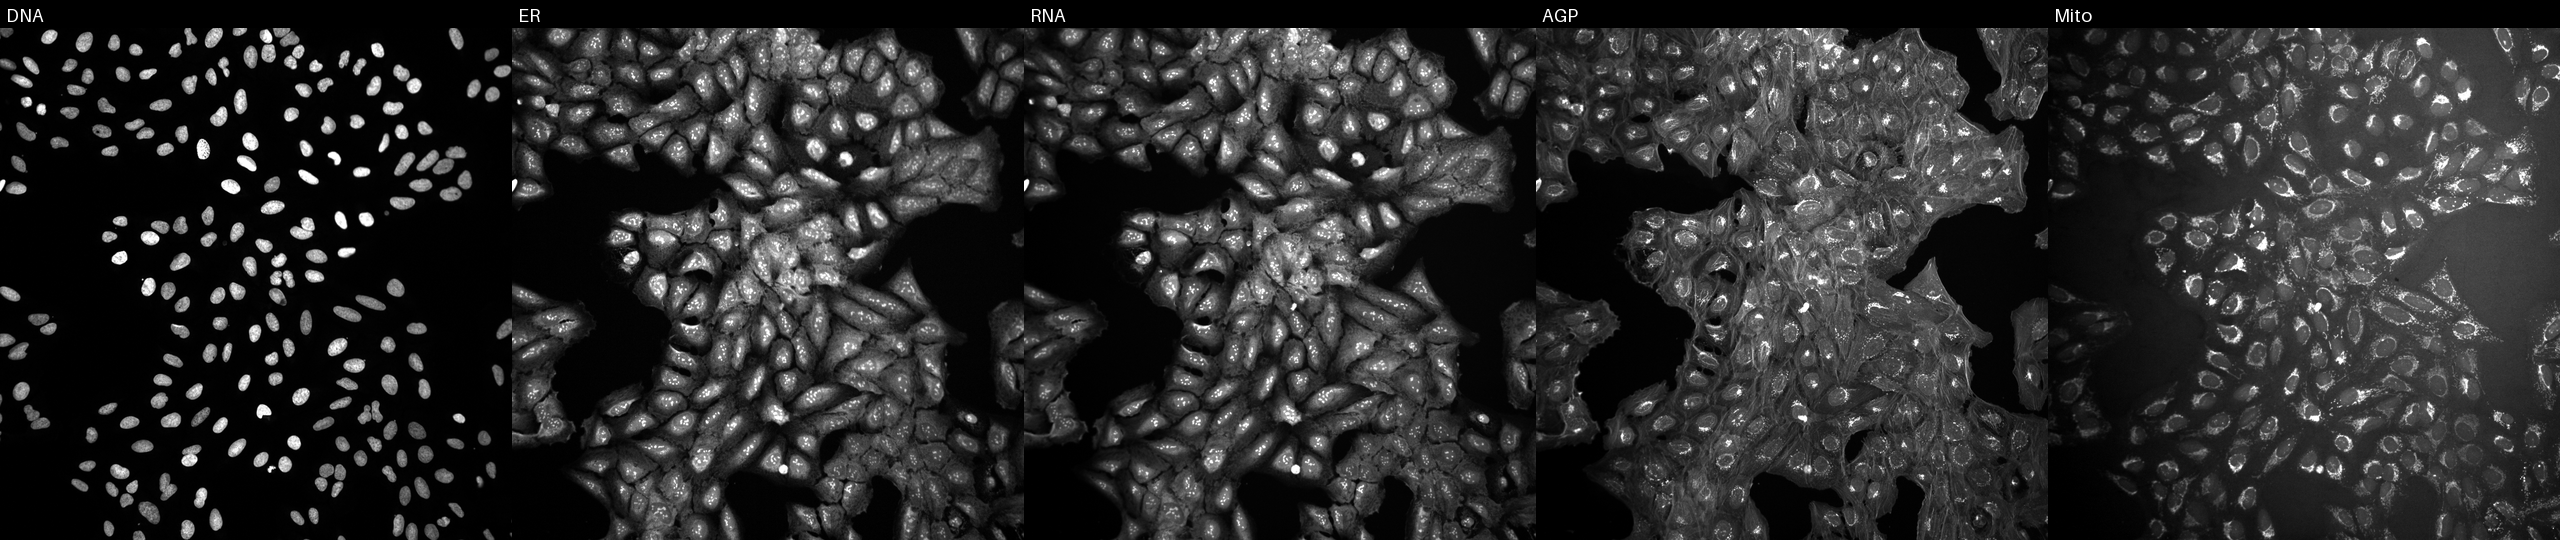
Channels (left→right): DNA (nuclei); ER (endoplasmic reticulum); RNA (nucleoli and cytoplasmic RNA); AGP (actin cytoskeleton, Golgi, and plasma membrane); Mito (mitochondria). U2OS osteosarcoma cells exposed to a small-molecule compound (InChIKey CBEIRBPJXMYREG-UHFFFAOYSA-N). Cell Painting assay, JUMP-CP dataset.